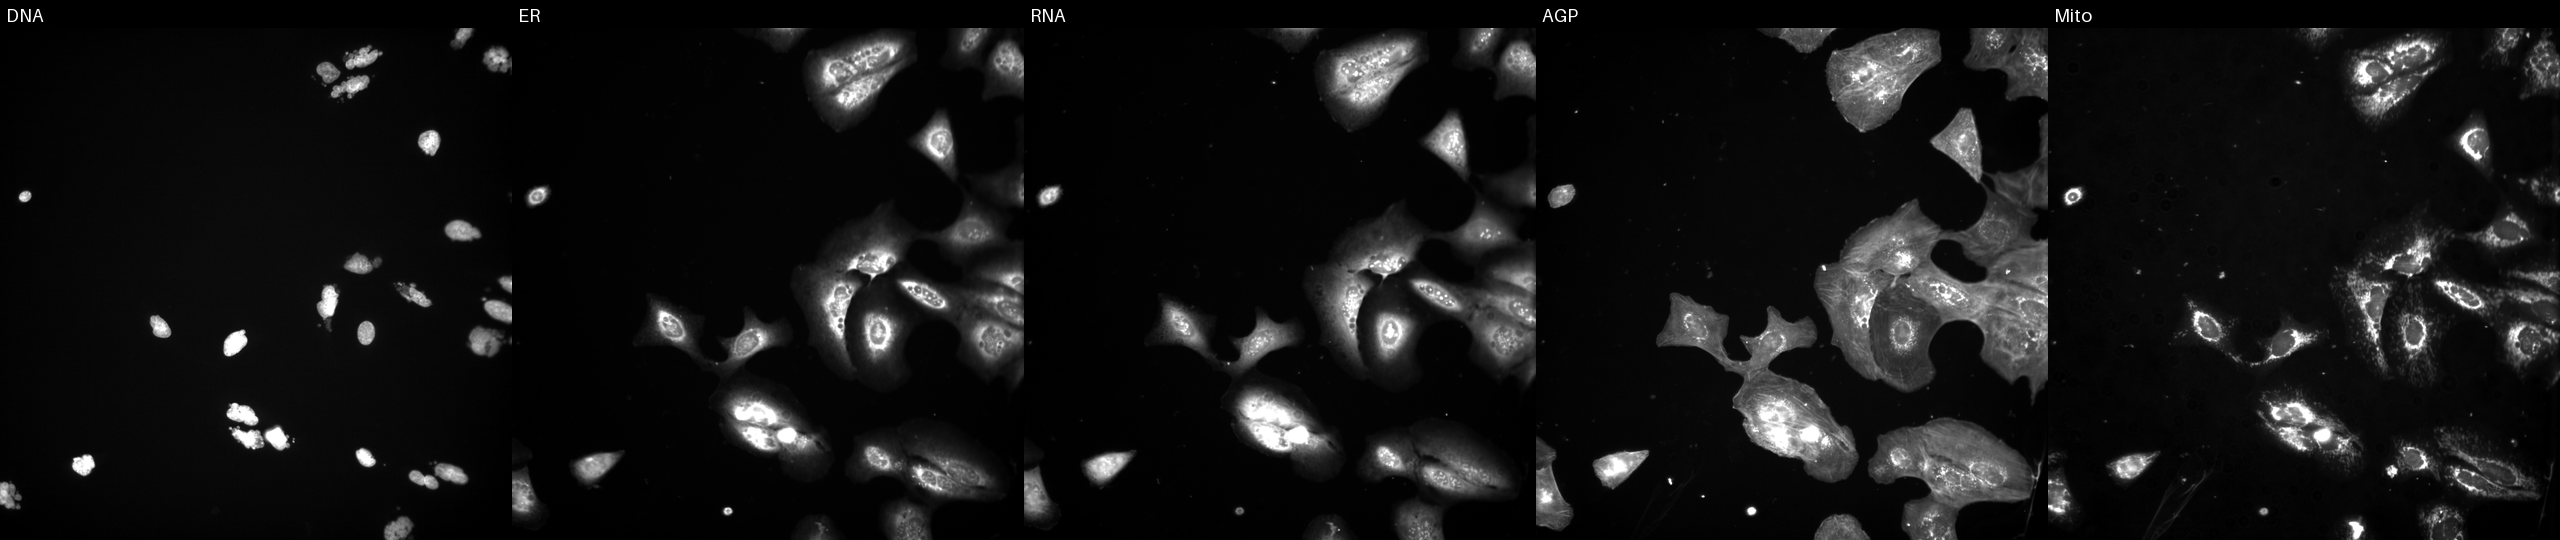
Five-channel Cell Painting image of U2OS cells exposed to the positive-control compound AMG900. Channels (left→right): Hoechst 33342, concanavalin A, SYTO 14, phalloidin and WGA, MitoTracker.